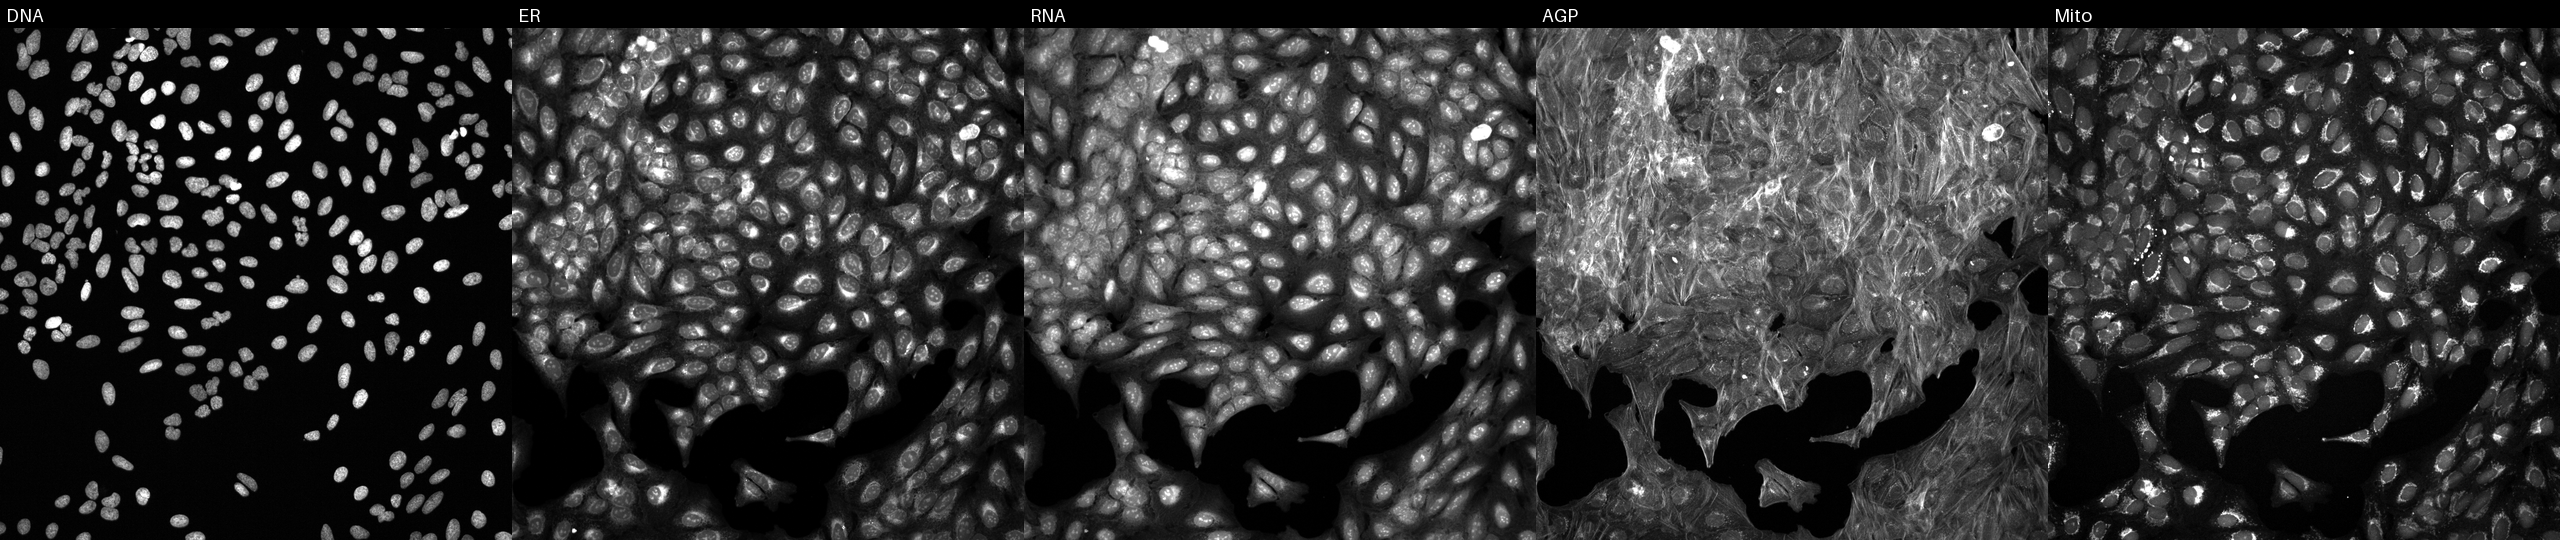
Five-channel Cell Painting image of U2OS cells perturbed with a small-molecule compound (InChIKey QIHBWVVVRYYYRO-UHFFFAOYSA-N) (JUMP id JCP2022_073628). From left to right: DNA (nuclei); ER (endoplasmic reticulum); RNA (nucleoli and cytoplasmic RNA); AGP (actin cytoskeleton, Golgi, and plasma membrane); Mito (mitochondria). Source 6, plate 110000294901, well E06.